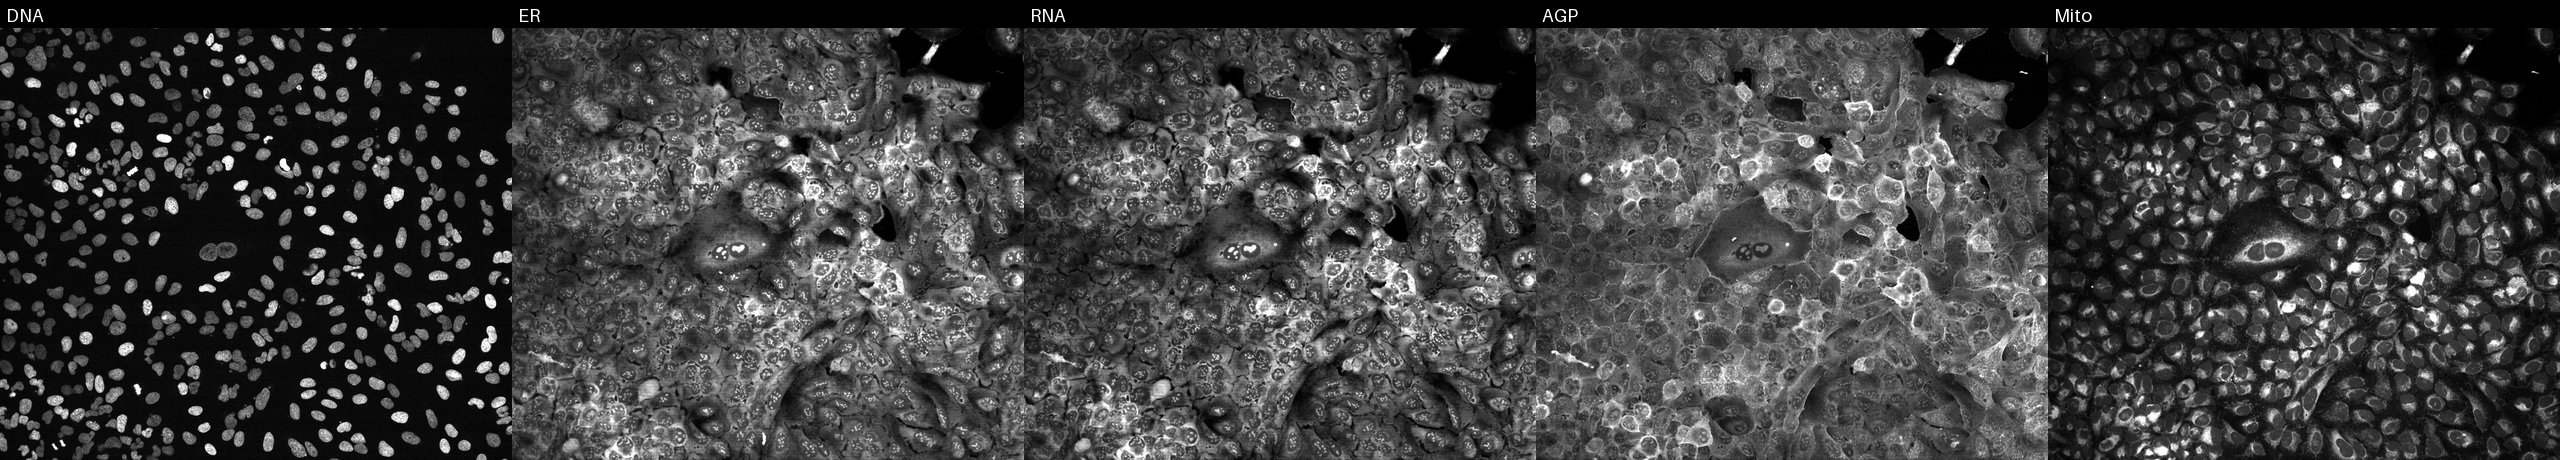
U2OS cells, Cell Painting assay, CRISPR-edited to disrupt PRODH2 (JUMP id JCP2022_805555). Panels show, left to right, DNA (nuclei); ER (endoplasmic reticulum); RNA (nucleoli and cytoplasmic RNA); AGP (actin cytoskeleton, Golgi, and plasma membrane); Mito (mitochondria). Each panel is percentile-stretched 16-bit fluorescence. Source 13, plate CP-CC9-R3-02, well B13.